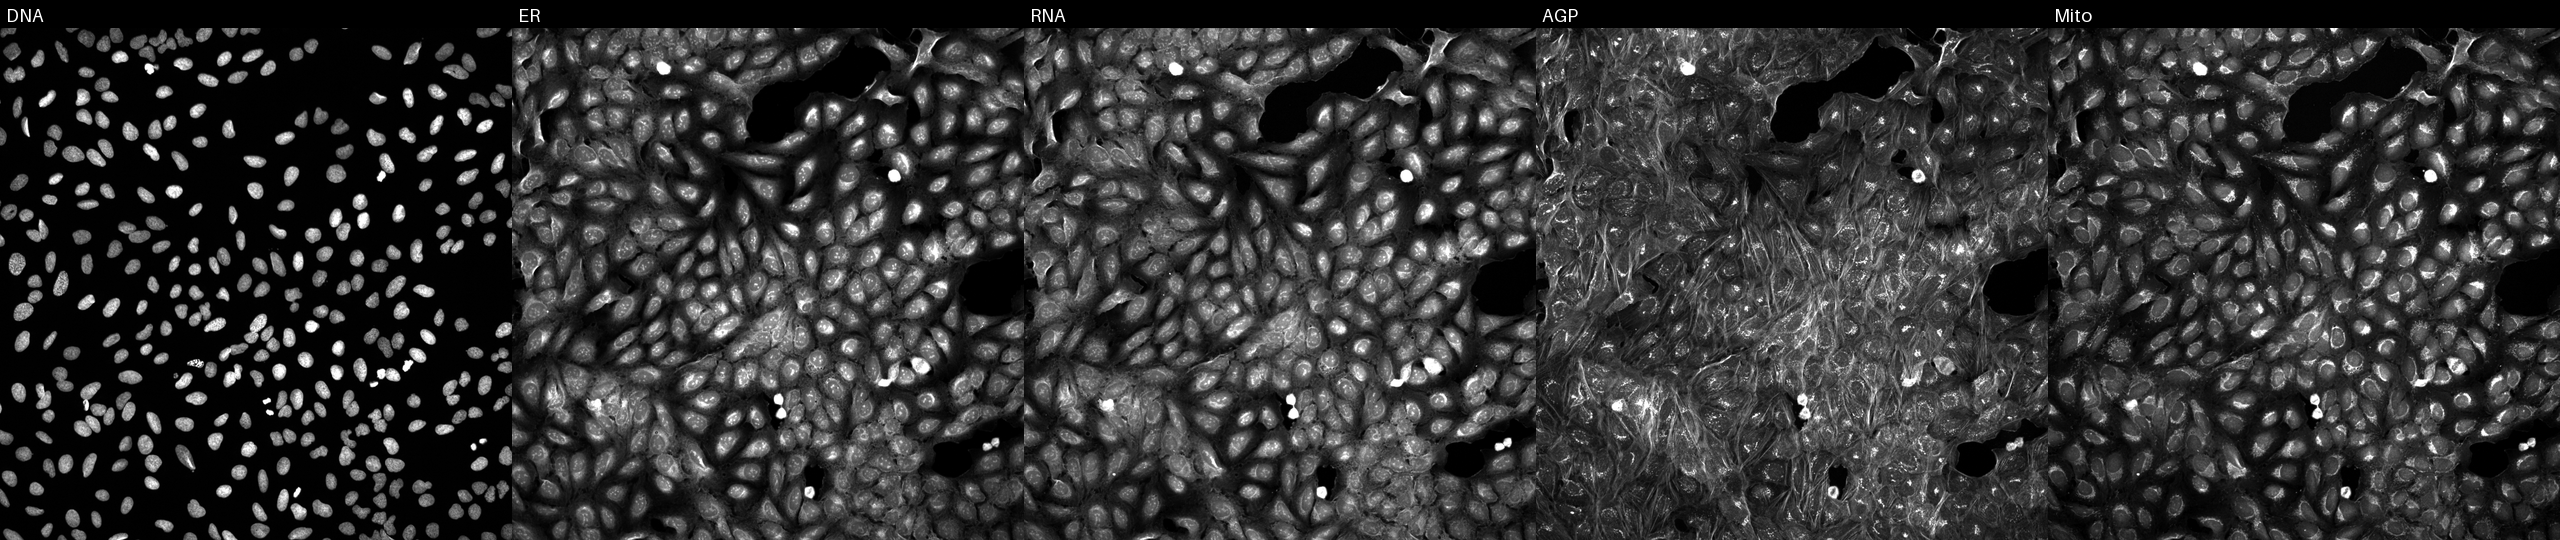
High-content fluorescence microscopy (Cell Painting). Cell line: U2OS. Perturbation: treated with a small-molecule compound (InChIKey FKSKVABEMGUWOU-UHFFFAOYSA-N) (JUMP id JCP2022_021275). From left to right: Hoechst 33342, concanavalin A, SYTO 14, phalloidin and WGA, MitoTracker. Source 5, plate APTJUM106, well G20.